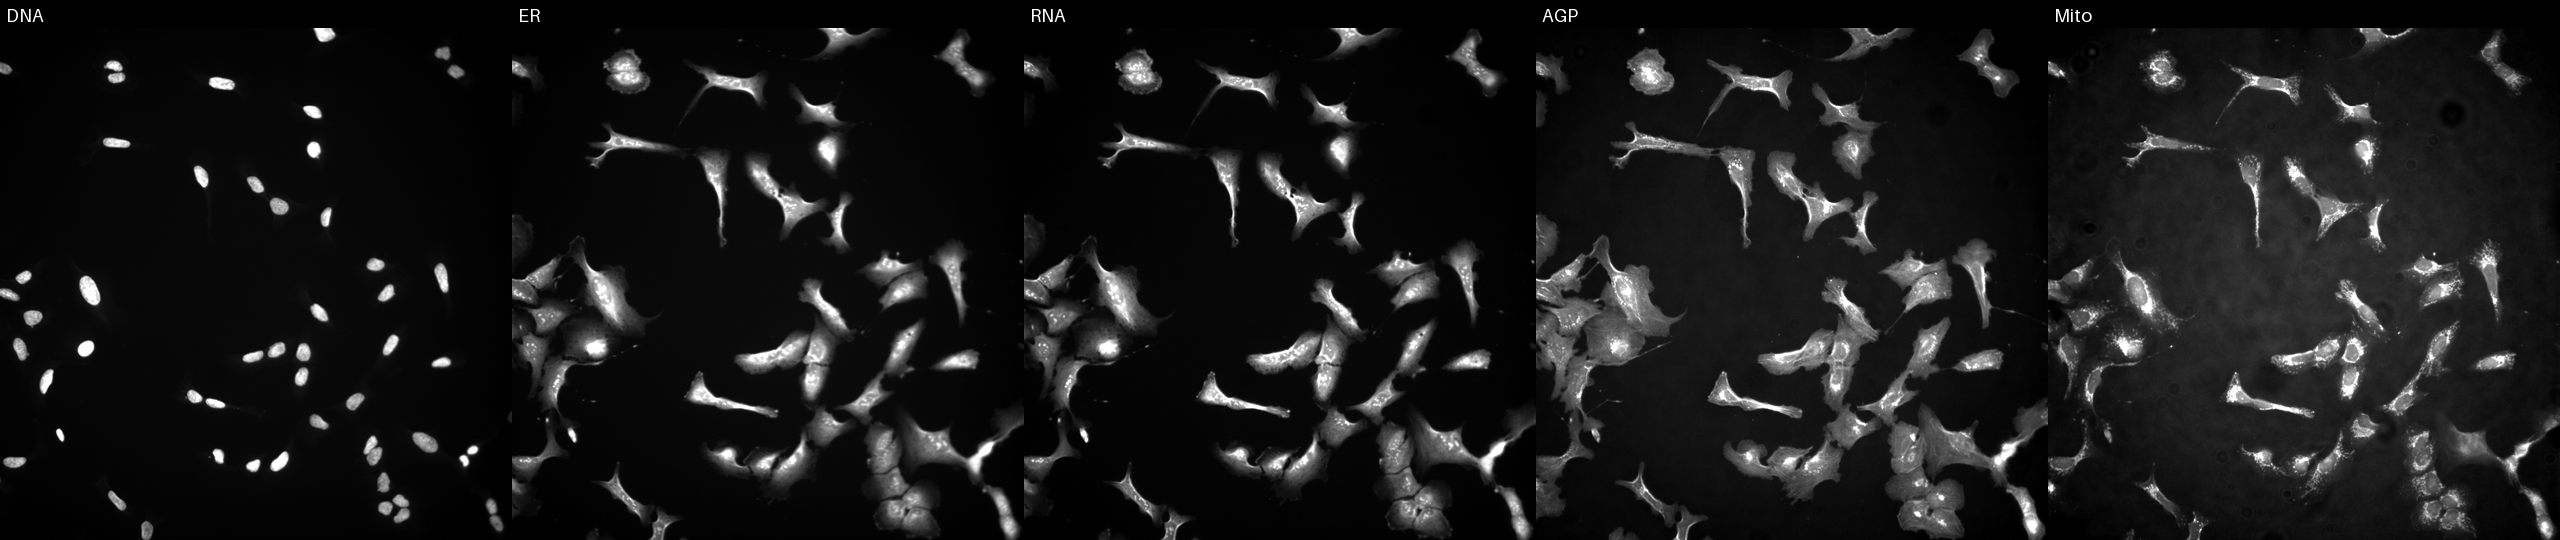
U2OS cells, Cell Painting assay, overexpressing CRTC1 via ORF transduction. From left to right: Hoechst 33342, concanavalin A, SYTO 14, phalloidin and WGA, MitoTracker. Each panel is percentile-stretched 16-bit fluorescence. Source 4, plate BR00117035, well L18.